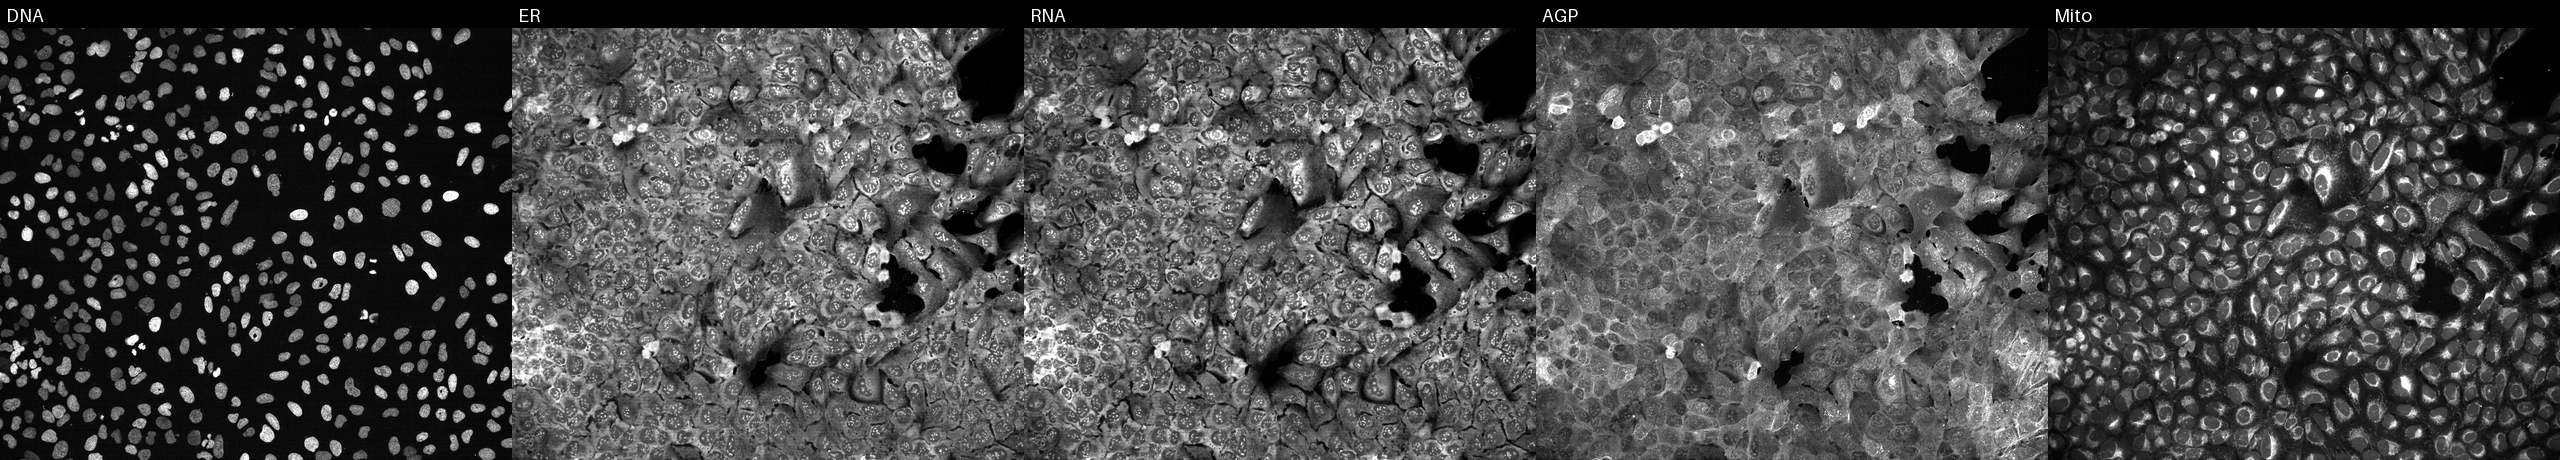
High-content fluorescence microscopy (Cell Painting). Cell line: U2OS. Perturbation: CRISPR-edited to disrupt AGO2 (JUMP id JCP2022_800311). Panels show, left to right, DNA, ER, RNA, AGP, and Mito.